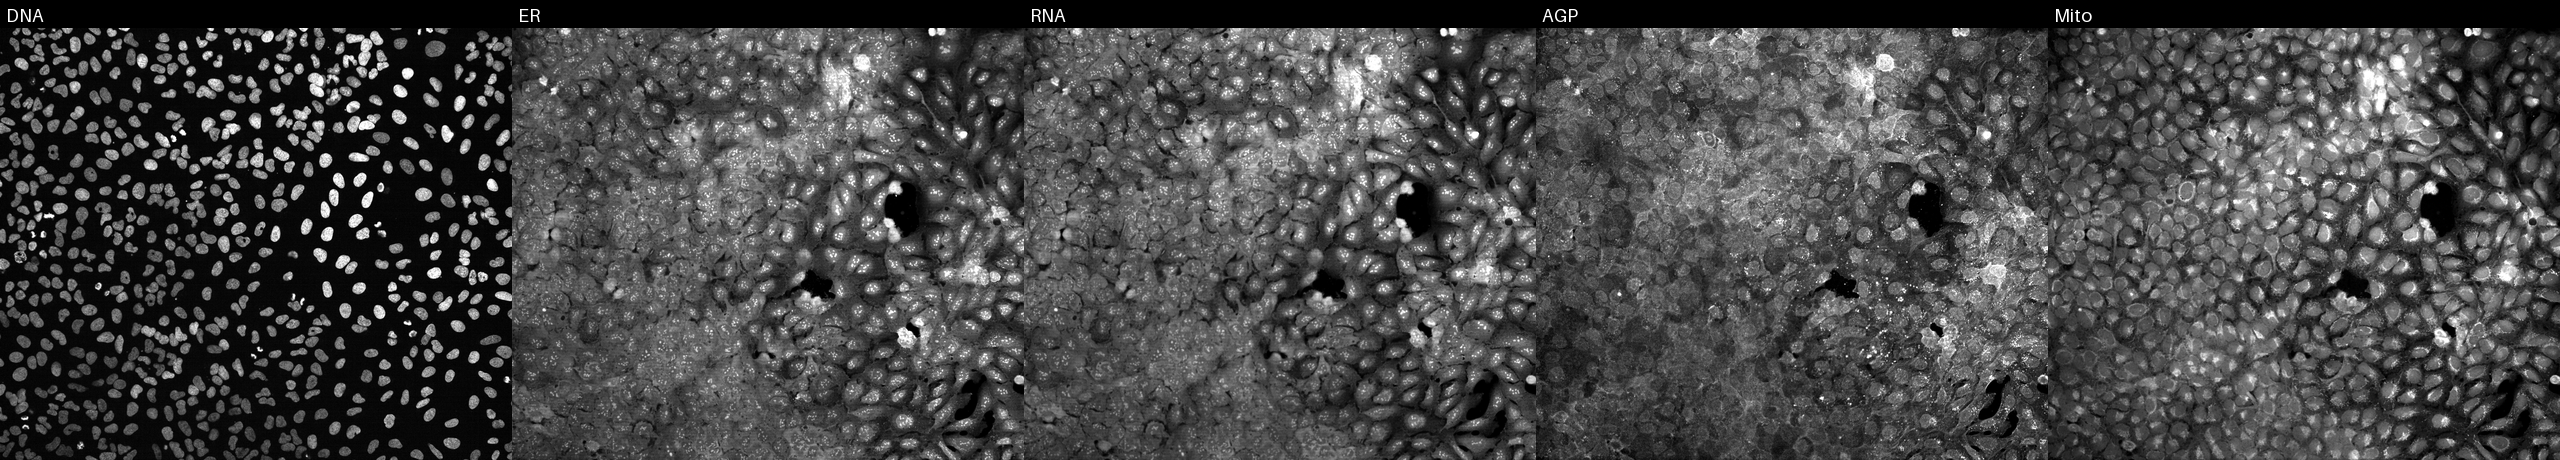
JUMP Cell Painting — CRISPR plate. U2OS cells exposed to DMSO alone as a negative control. Channels (left→right): DNA (nuclei); ER (endoplasmic reticulum); RNA (nucleoli and cytoplasmic RNA); AGP (actin cytoskeleton, Golgi, and plasma membrane); Mito (mitochondria). Source 13, plate CP-CC9-R1-02, well L02.